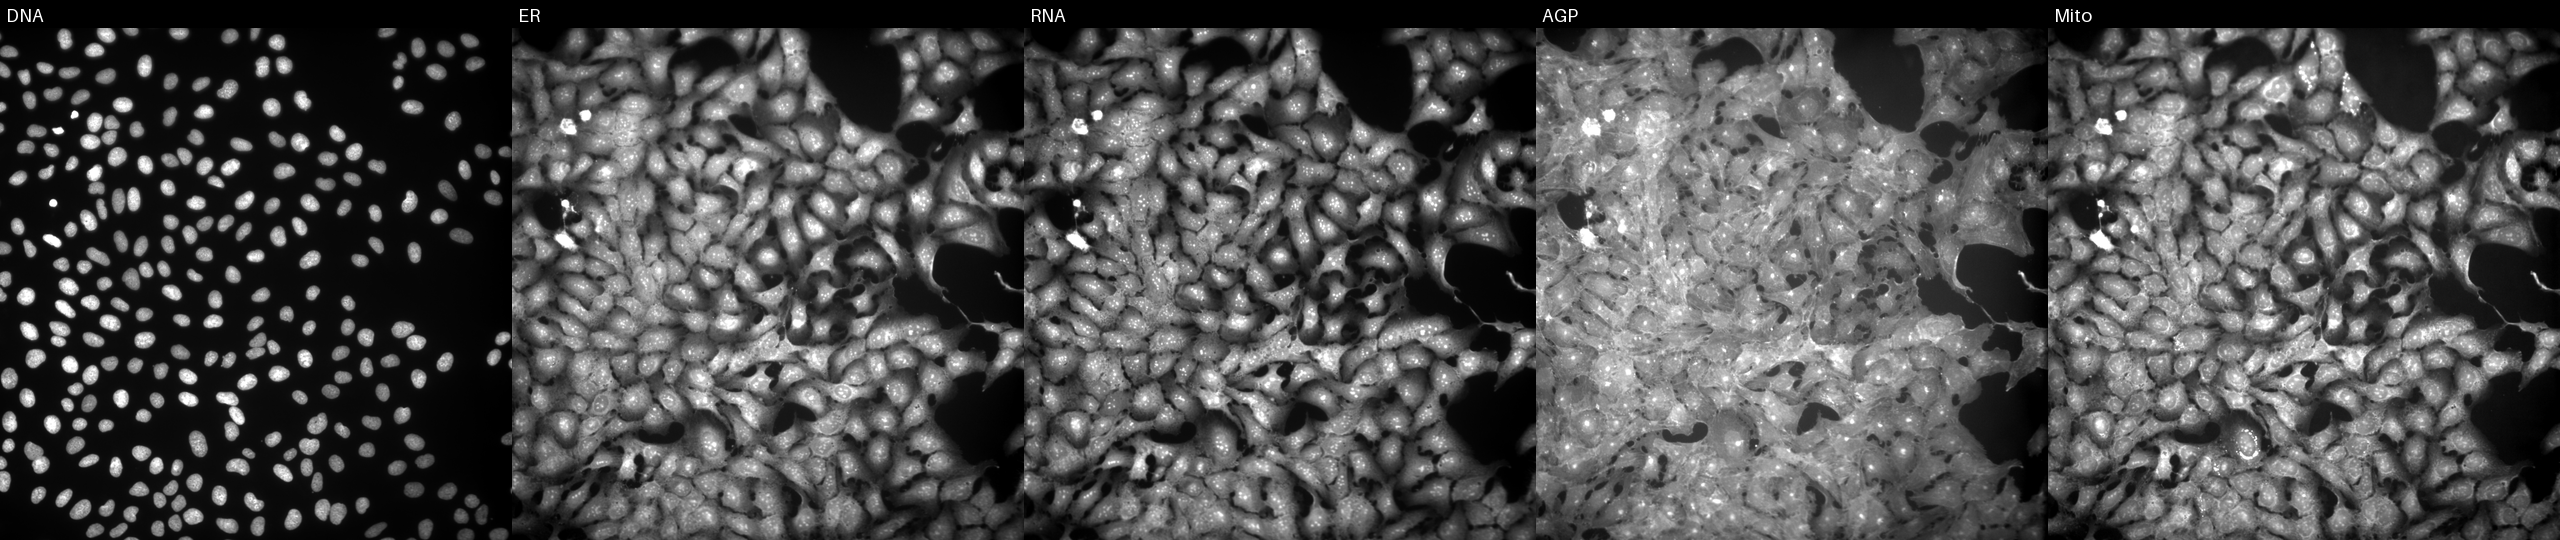
Five-channel Cell Painting image of U2OS cells exposed to the positive-control compound FK-866 (JUMP id JCP2022_046054). Channels (left→right): DNA, ER, RNA, AGP, and Mito.